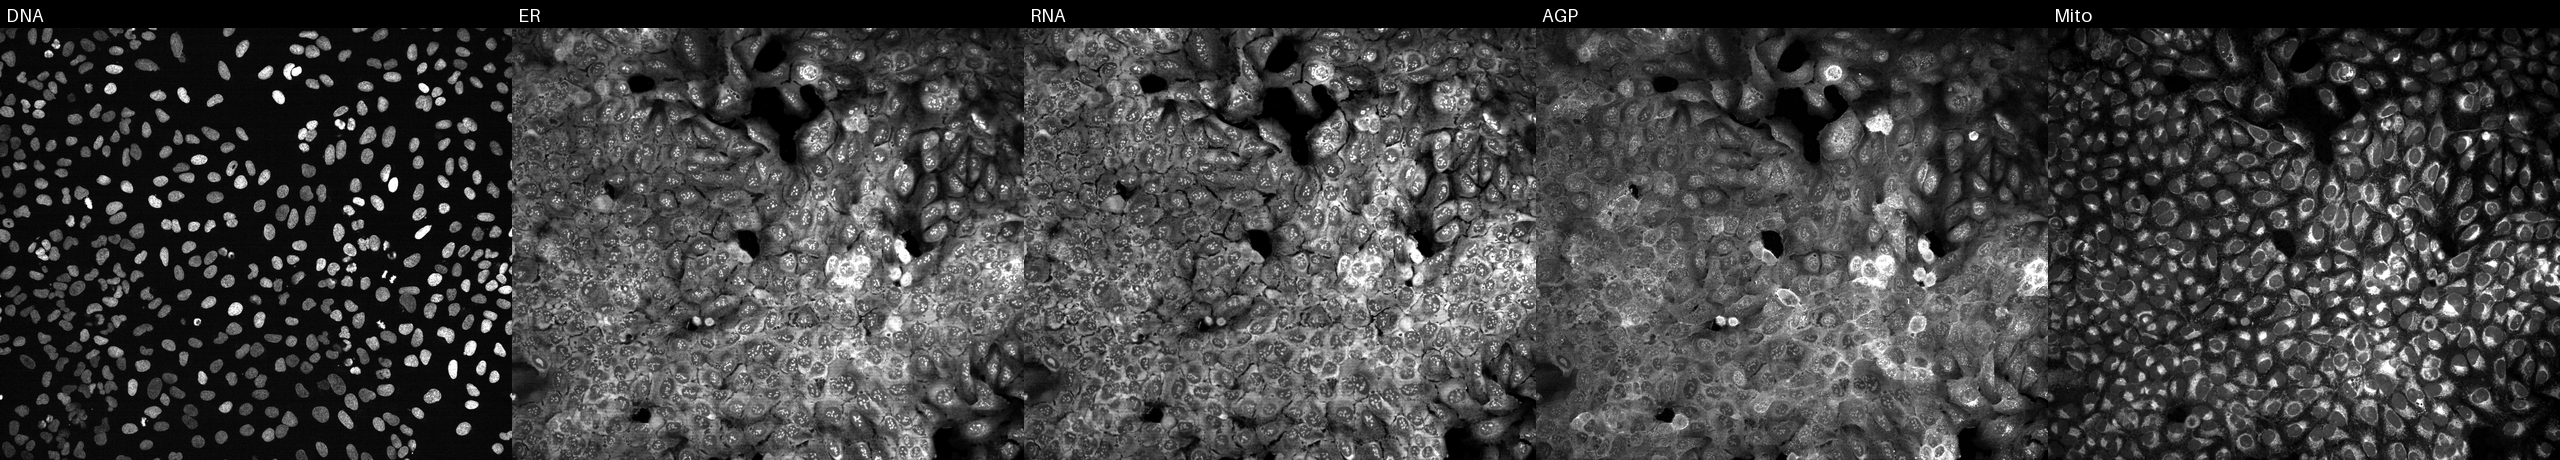
This image strip shows the five Cell Painting channels for a single field of U2OS cells CRISPR-edited to disrupt KIF18A (JUMP id JCP2022_803665). Channels (left→right): DNA, ER, RNA, AGP, and Mito.